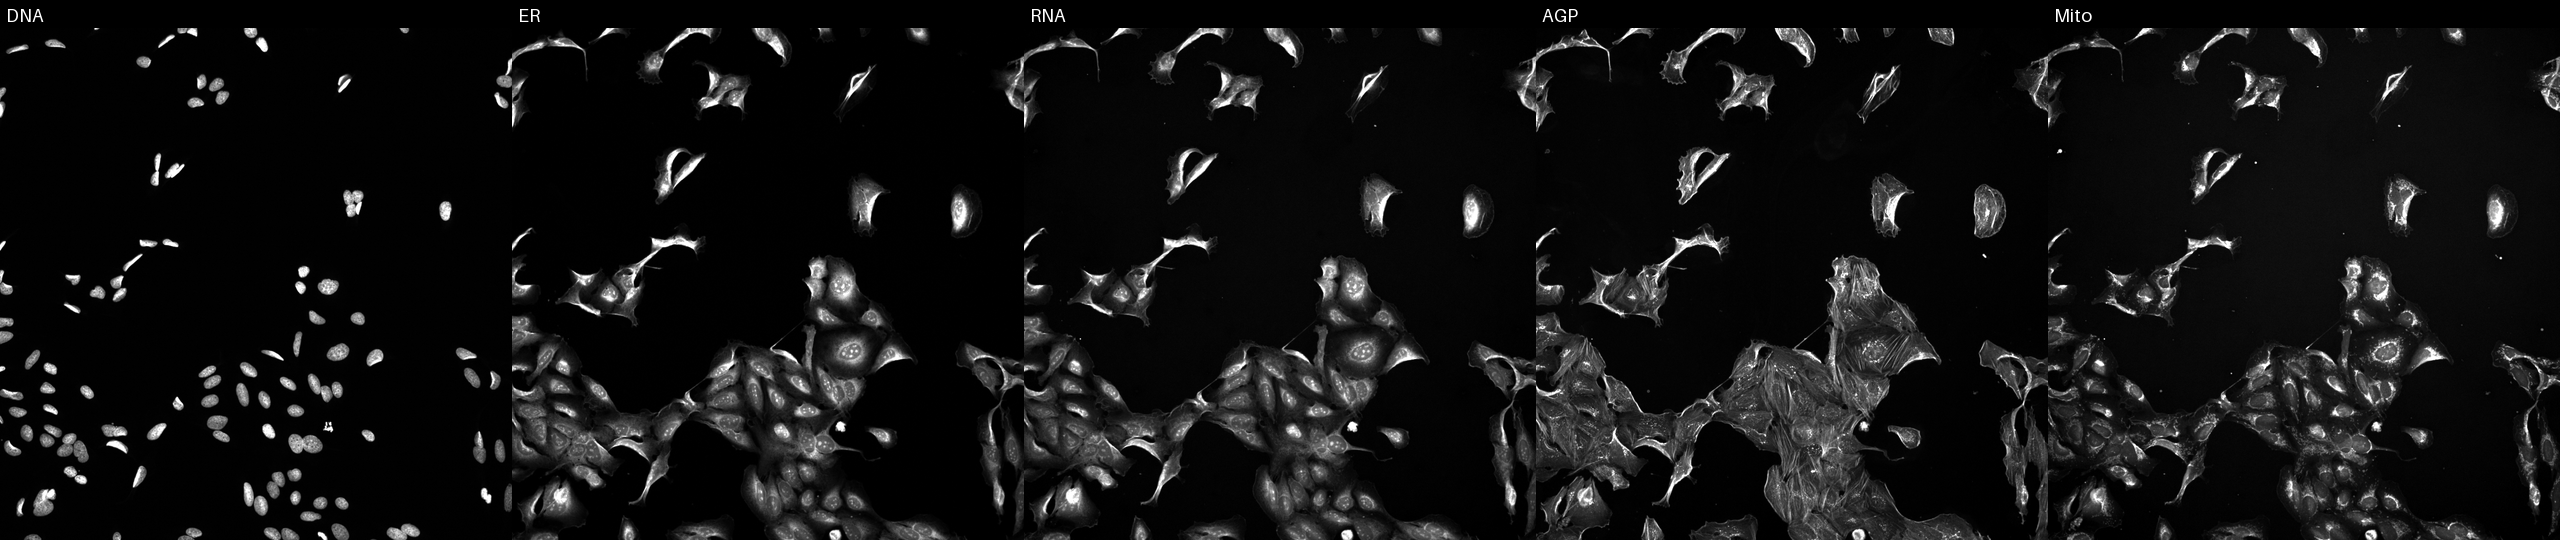
This image strip shows the five Cell Painting channels for a single field of U2OS cells treated with a small-molecule compound (InChIKey WYWHKKSPHMUBEB-UHFFFAOYSA-N). Channels (left→right): Hoechst 33342, concanavalin A, SYTO 14, phalloidin and WGA, MitoTracker.